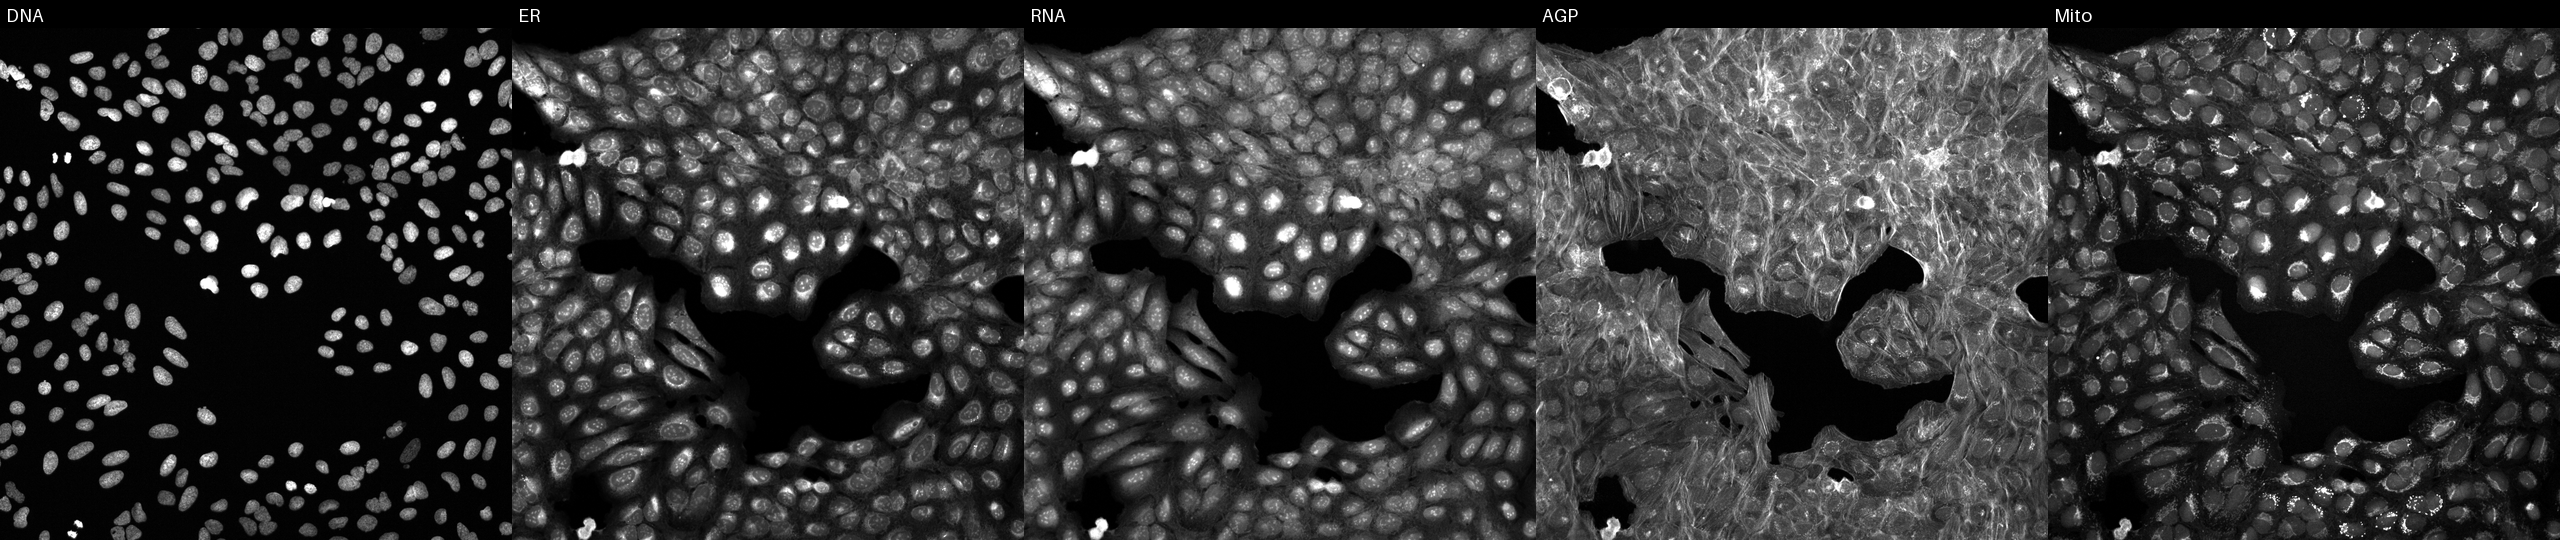
U2OS cells, Cell Painting assay, treated with a small-molecule compound (InChIKey RATZLMXRALDSJW-UHFFFAOYSA-N) (JUMP id JCP2022_077142). The five panels, left to right, show DNA (nuclei); ER (endoplasmic reticulum); RNA (nucleoli and cytoplasmic RNA); AGP (actin cytoskeleton, Golgi, and plasma membrane); Mito (mitochondria). Each panel is percentile-stretched 16-bit fluorescence.